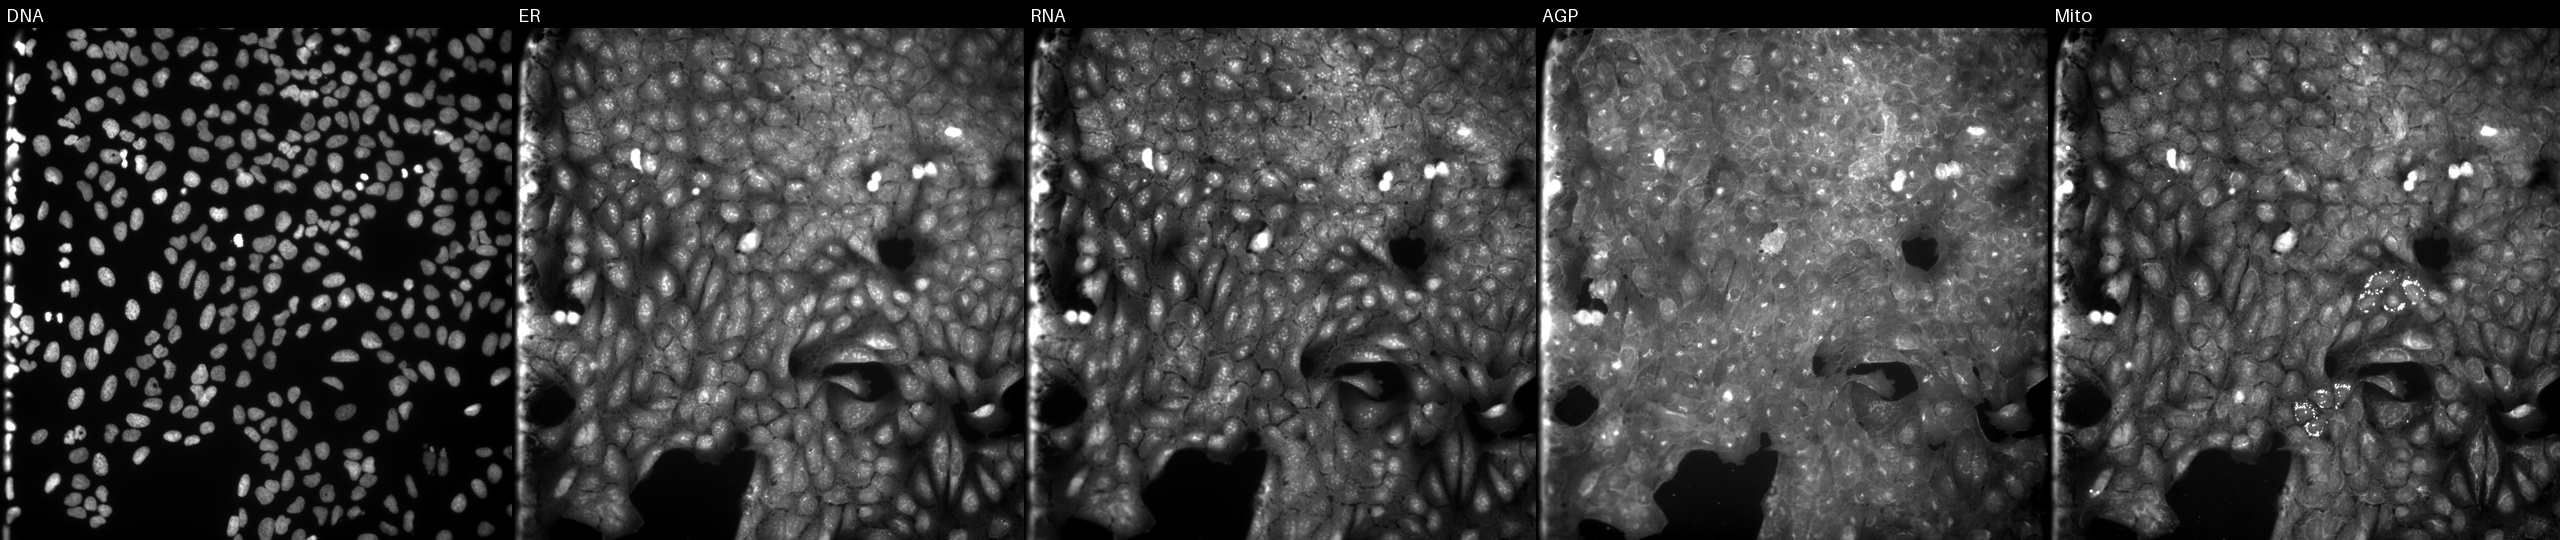
High-content fluorescence microscopy (Cell Painting). Cell line: U2OS. Perturbation: exposed to a small-molecule compound (InChIKey SOBQACHTACGHKY-UHFFFAOYSA-N) (JUMP id JCP2022_084507). The five panels, left to right, show DNA (nuclei); ER (endoplasmic reticulum); RNA (nucleoli and cytoplasmic RNA); AGP (actin cytoskeleton, Golgi, and plasma membrane); Mito (mitochondria).